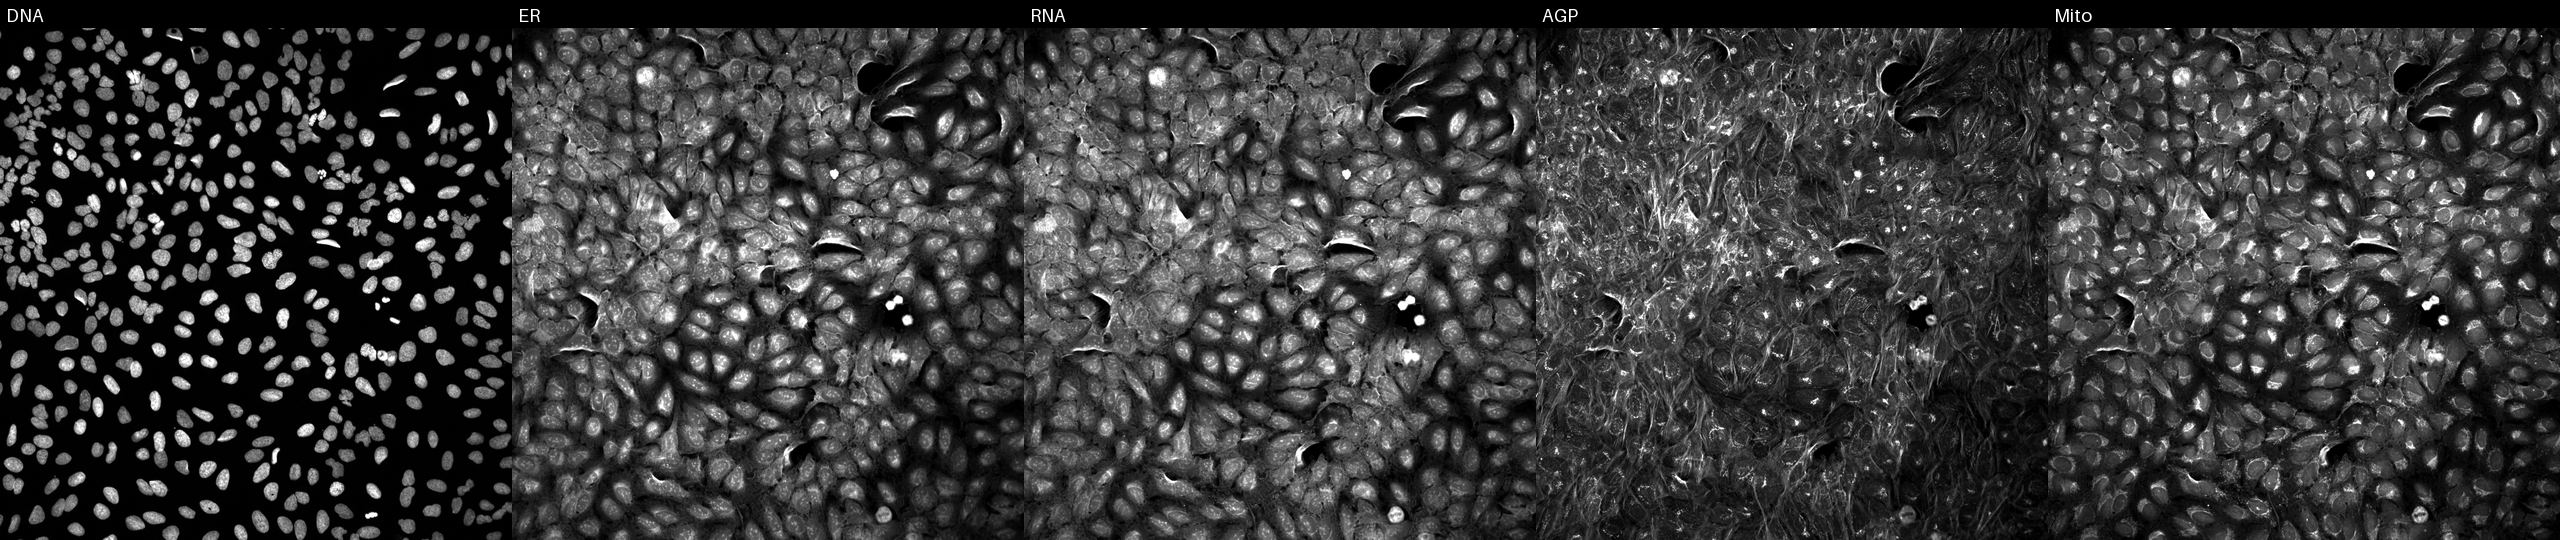
JUMP Cell Painting — COMPOUND plate. U2OS cells exposed to a small-molecule compound. Channels (left→right): DNA, ER, RNA, AGP, and Mito.